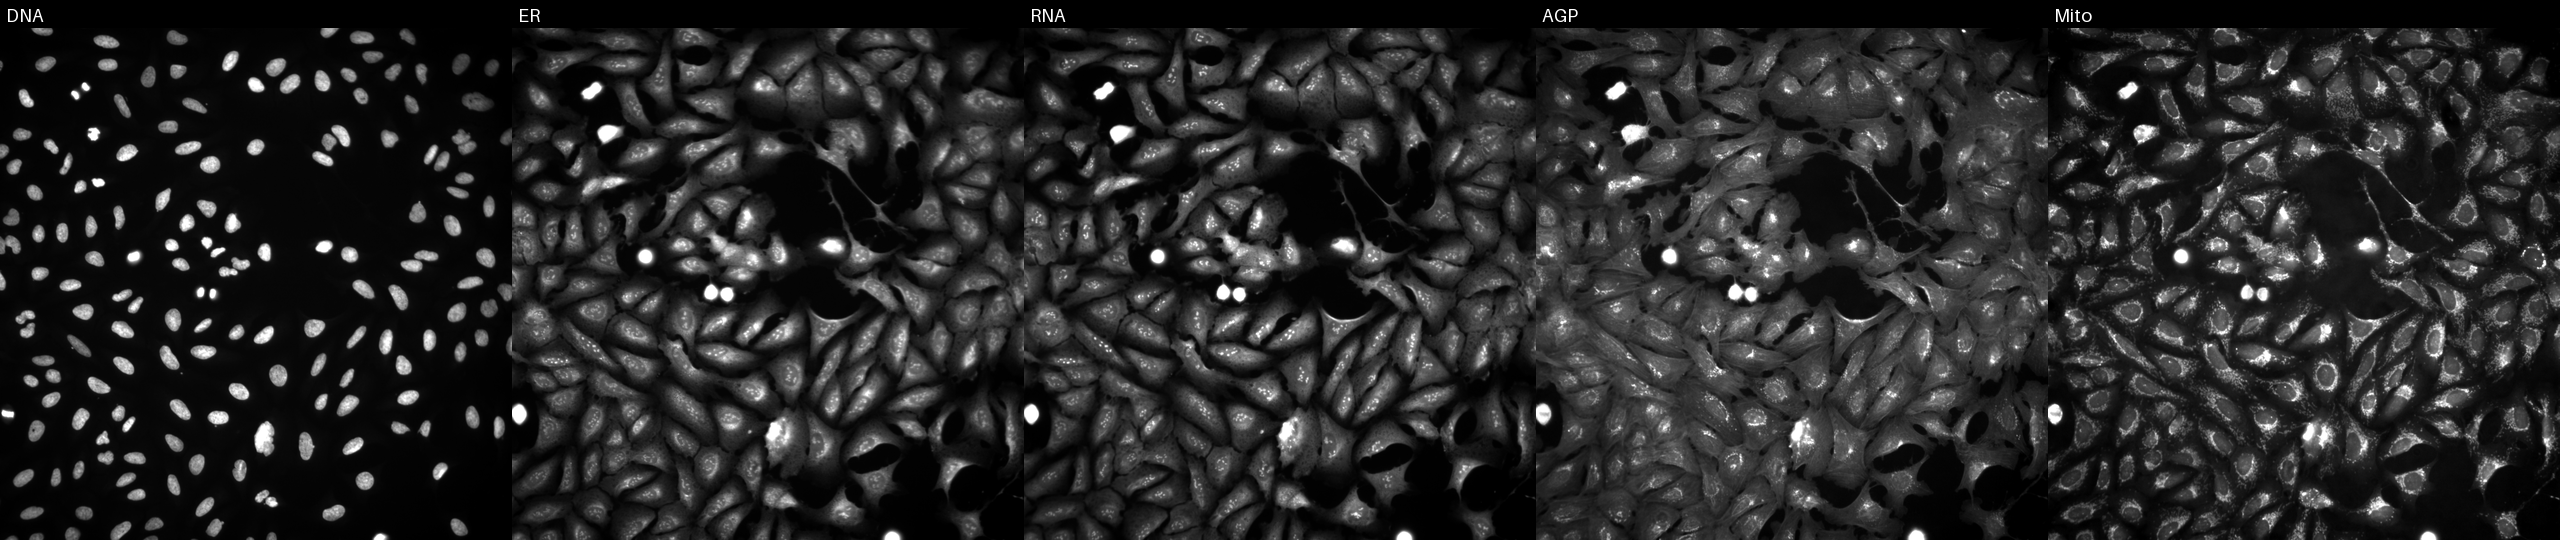
This image strip shows the five Cell Painting channels for a single field of U2OS cells transduced with an ORF construct for PACSIN2. The five panels, left to right, show DNA (nuclei); ER (endoplasmic reticulum); RNA (nucleoli and cytoplasmic RNA); AGP (actin cytoskeleton, Golgi, and plasma membrane); Mito (mitochondria). Source 4, plate BR00124787, well B19.